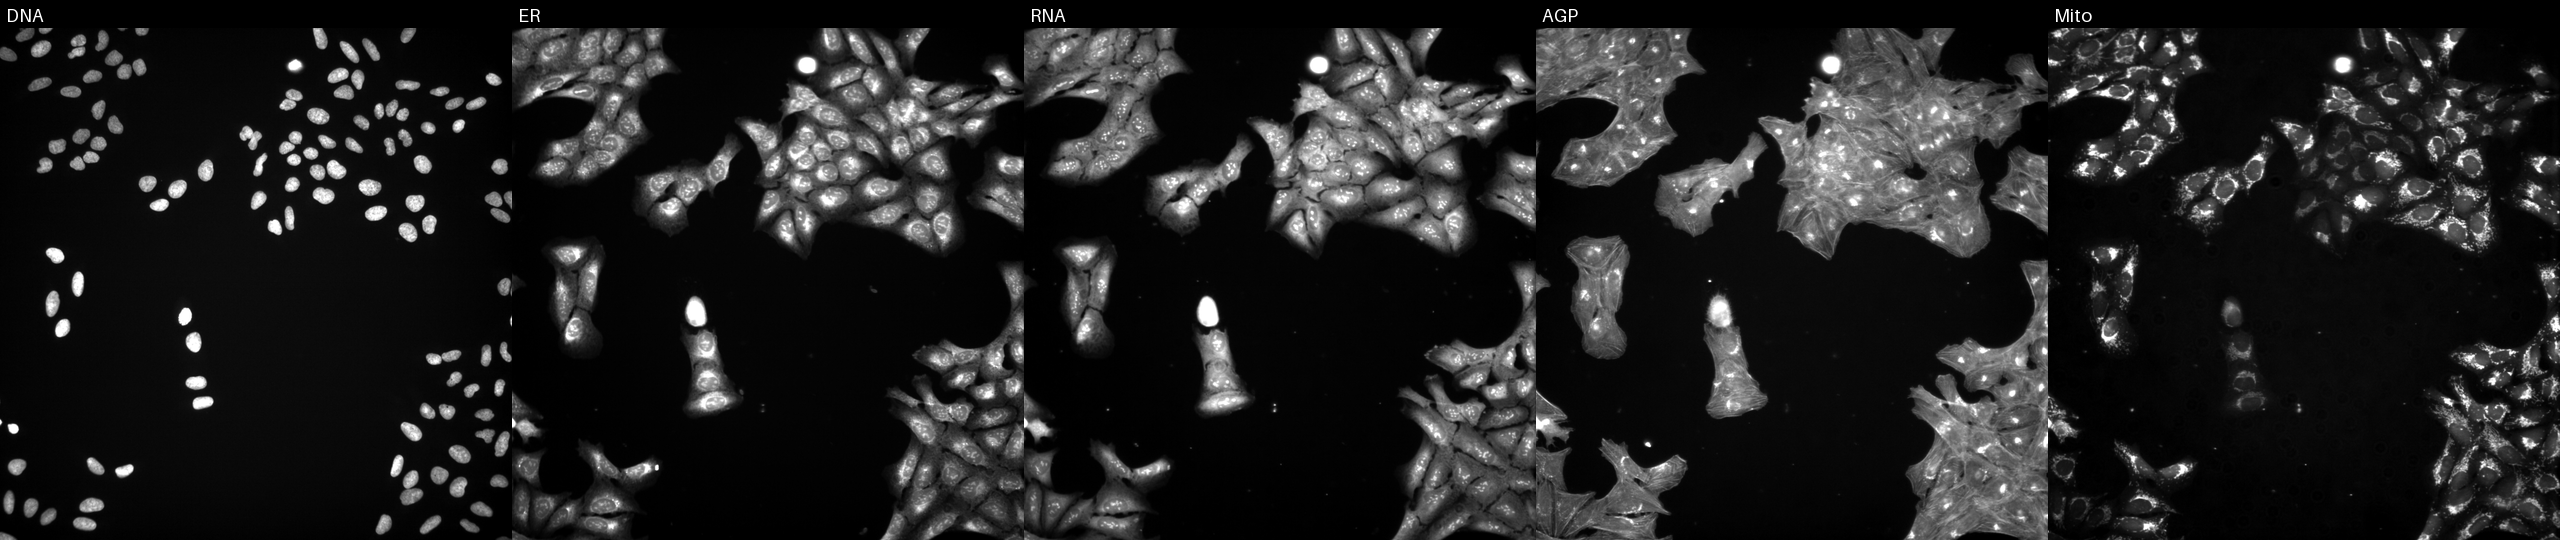
High-content fluorescence microscopy (Cell Painting). Cell line: U2OS. Perturbation: treated with a small-molecule compound (InChIKey FQNQQEAPCNKDMD-UHFFFAOYSA-N) (JUMP id JCP2022_022312). Channels (left→right): DNA, ER, RNA, AGP, and Mito. Source 3, plate BR5867b3, well H19.